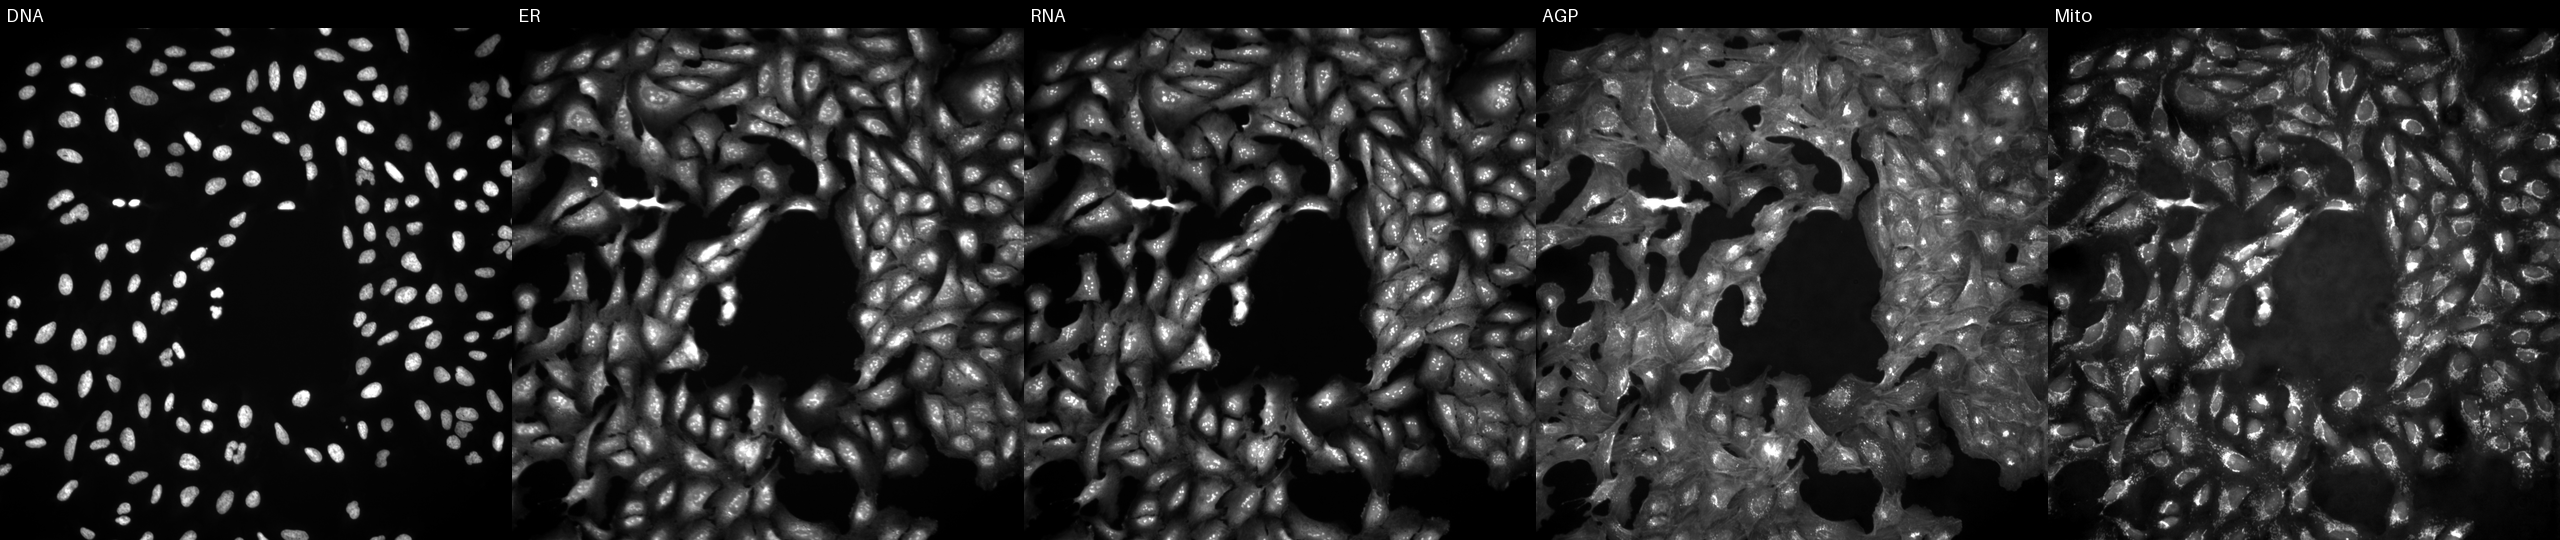
This image strip shows the five Cell Painting channels for a single field of U2OS cells in an empty control well (no perturbation). The five panels, left to right, show Hoechst 33342, concanavalin A, SYTO 14, phalloidin and WGA, MitoTracker.